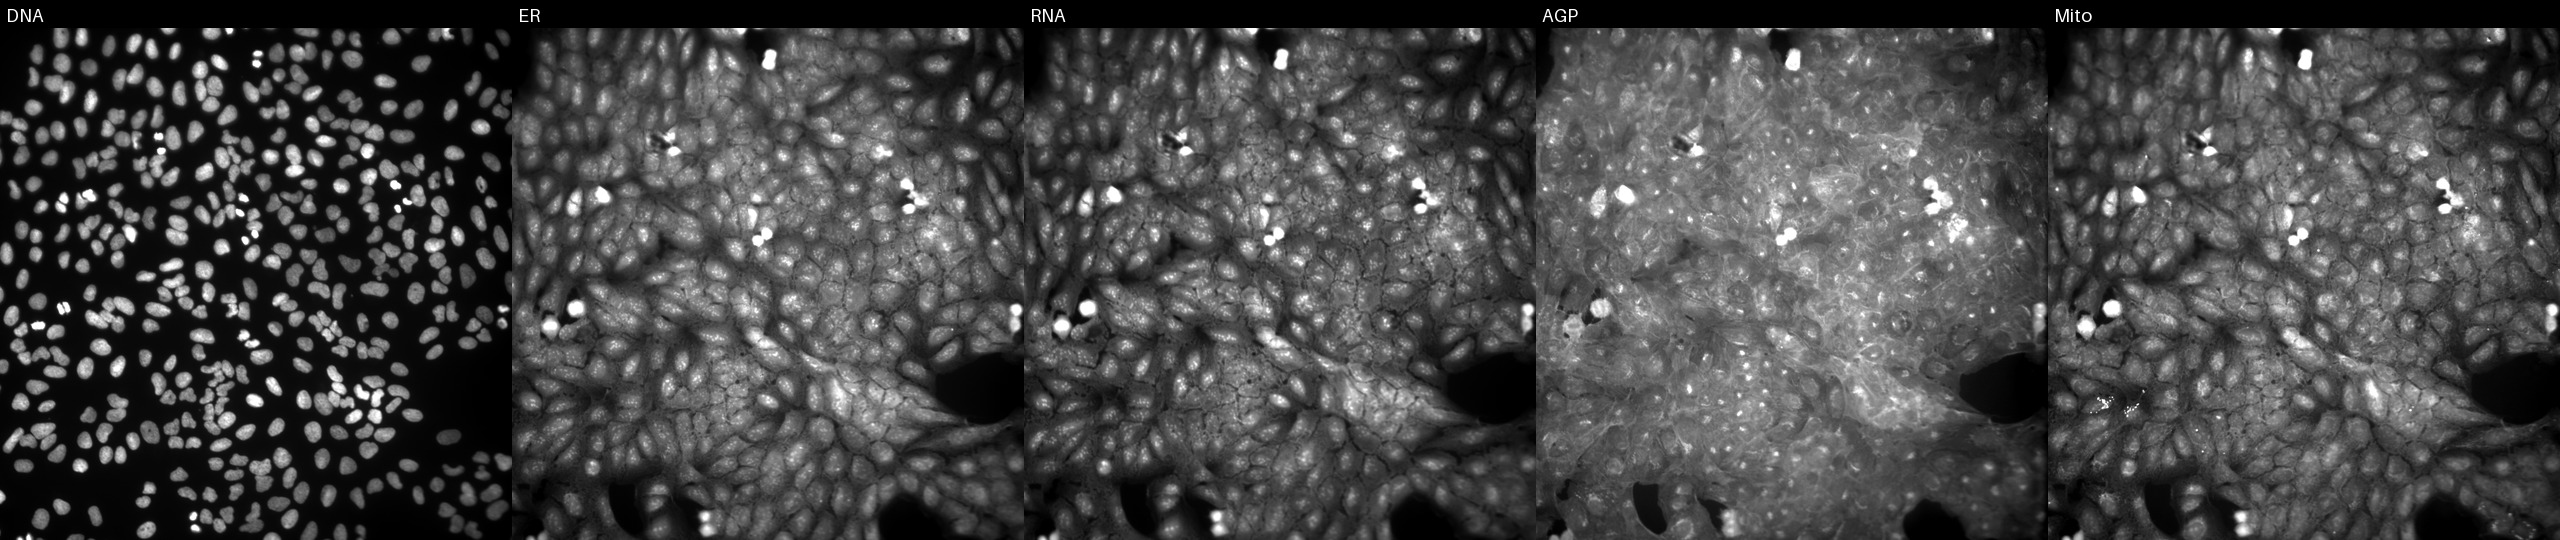
From left to right: Hoechst 33342, concanavalin A, SYTO 14, phalloidin and WGA, MitoTracker. U2OS osteosarcoma cells treated with a small-molecule compound (JUMP id JCP2022_093616). Cell Painting assay, JUMP-CP dataset.